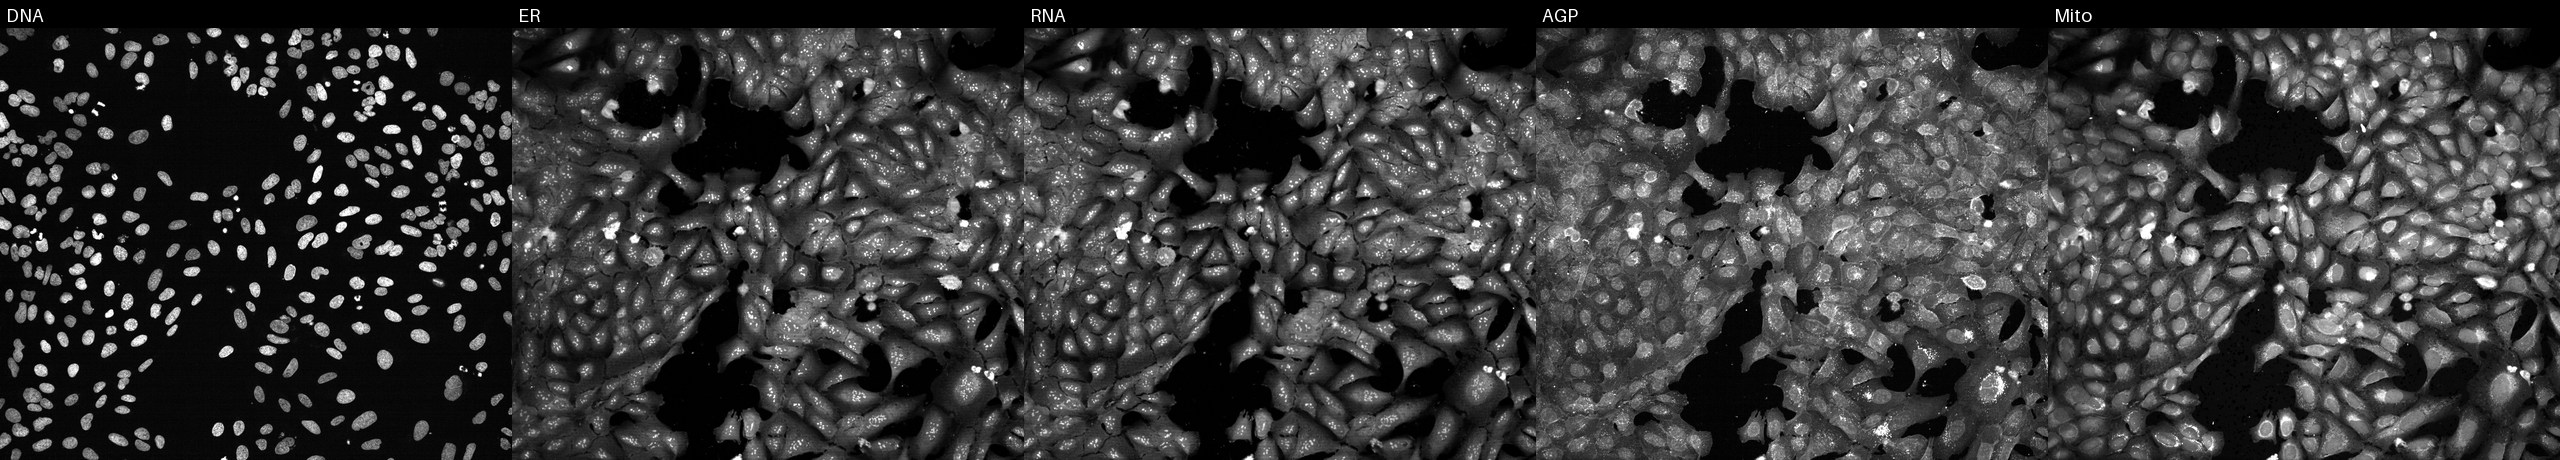
From left to right: Hoechst 33342, concanavalin A, SYTO 14, phalloidin and WGA, MitoTracker. U2OS osteosarcoma cells CRISPR-edited to disrupt EXOSC7. Cell Painting assay, JUMP-CP dataset.